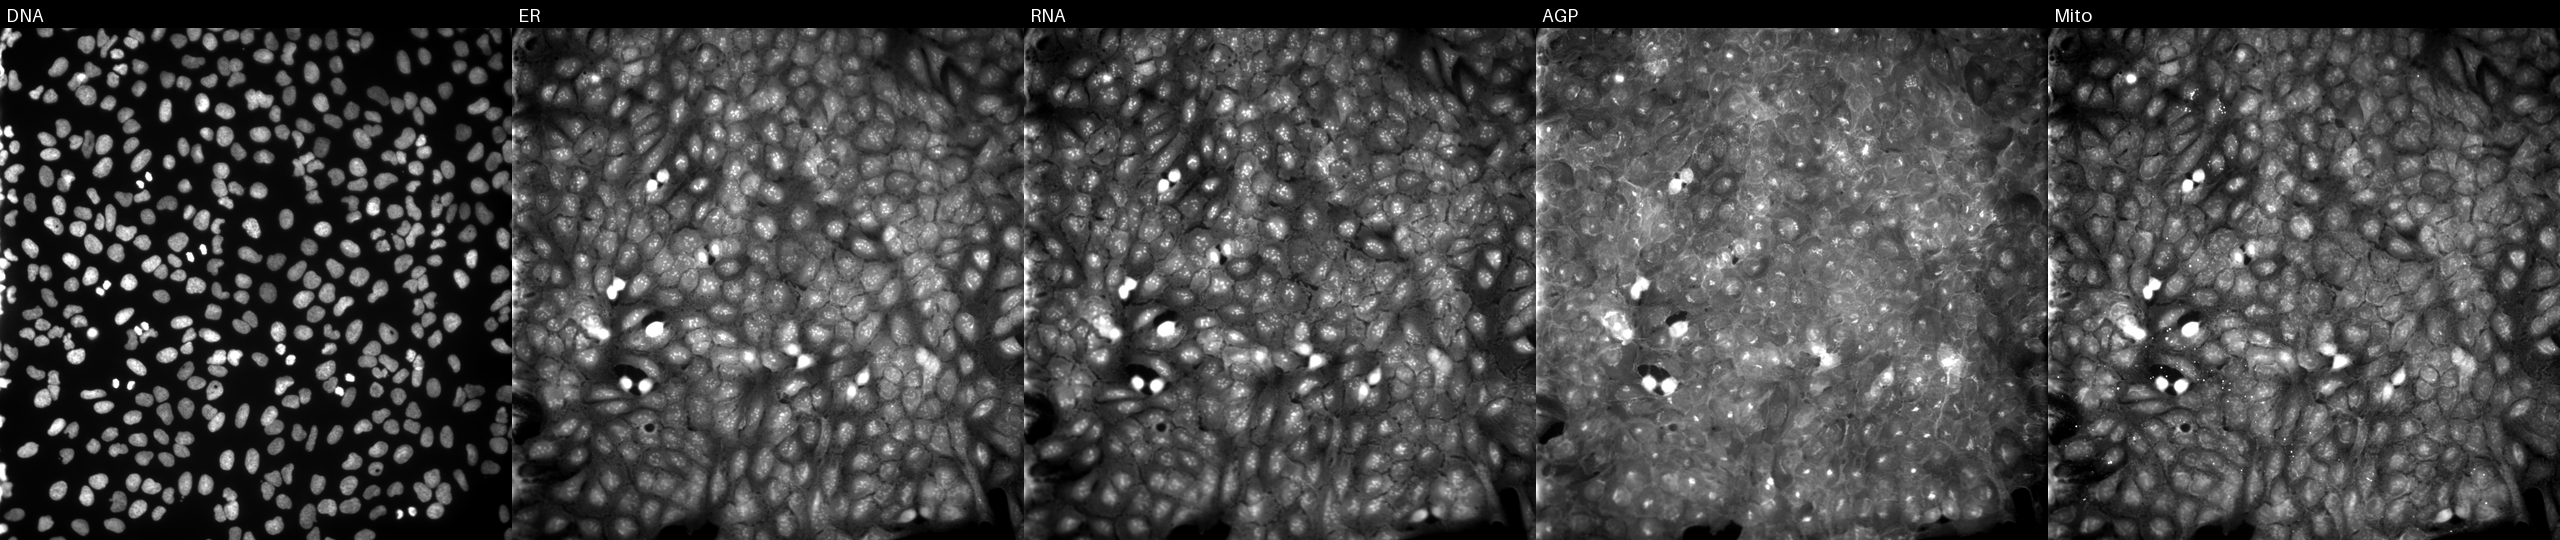
JUMP Cell Painting — COMPOUND plate. U2OS cells exposed to a small-molecule compound (InChIKey JUGPCVKEHLTNGN-UHFFFAOYSA-N) (JUMP id JCP2022_042174). The five panels, left to right, show DNA, ER, RNA, AGP, and Mito.